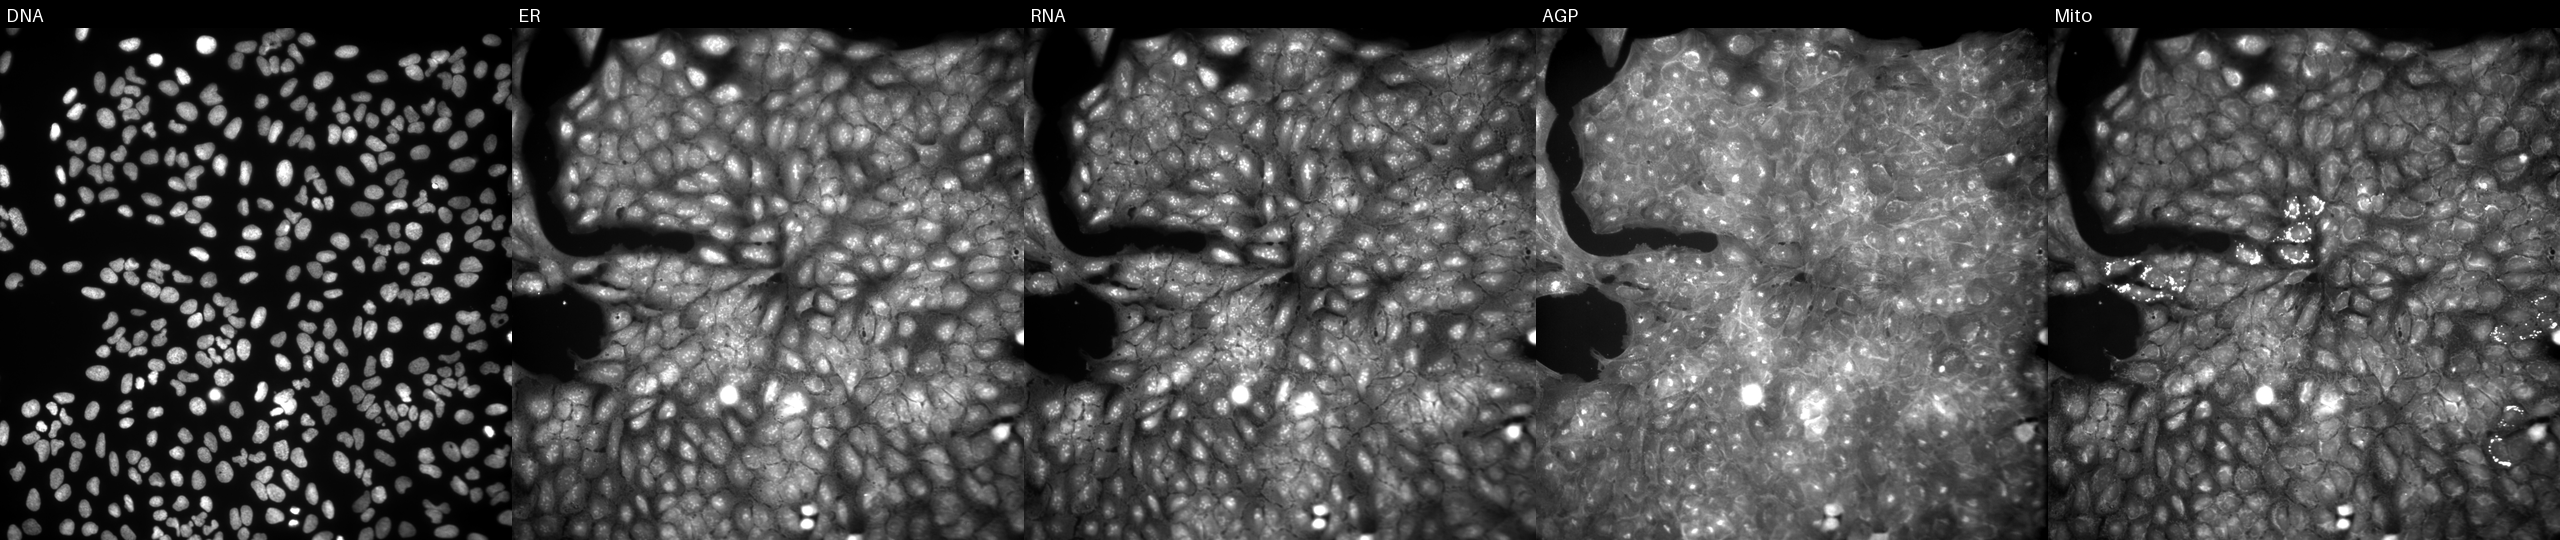
JUMP Cell Painting — COMPOUND plate. U2OS cells exposed to a small-molecule compound (JUMP id JCP2022_108802). Panels show, left to right, Hoechst 33342, concanavalin A, SYTO 14, phalloidin and WGA, MitoTracker.